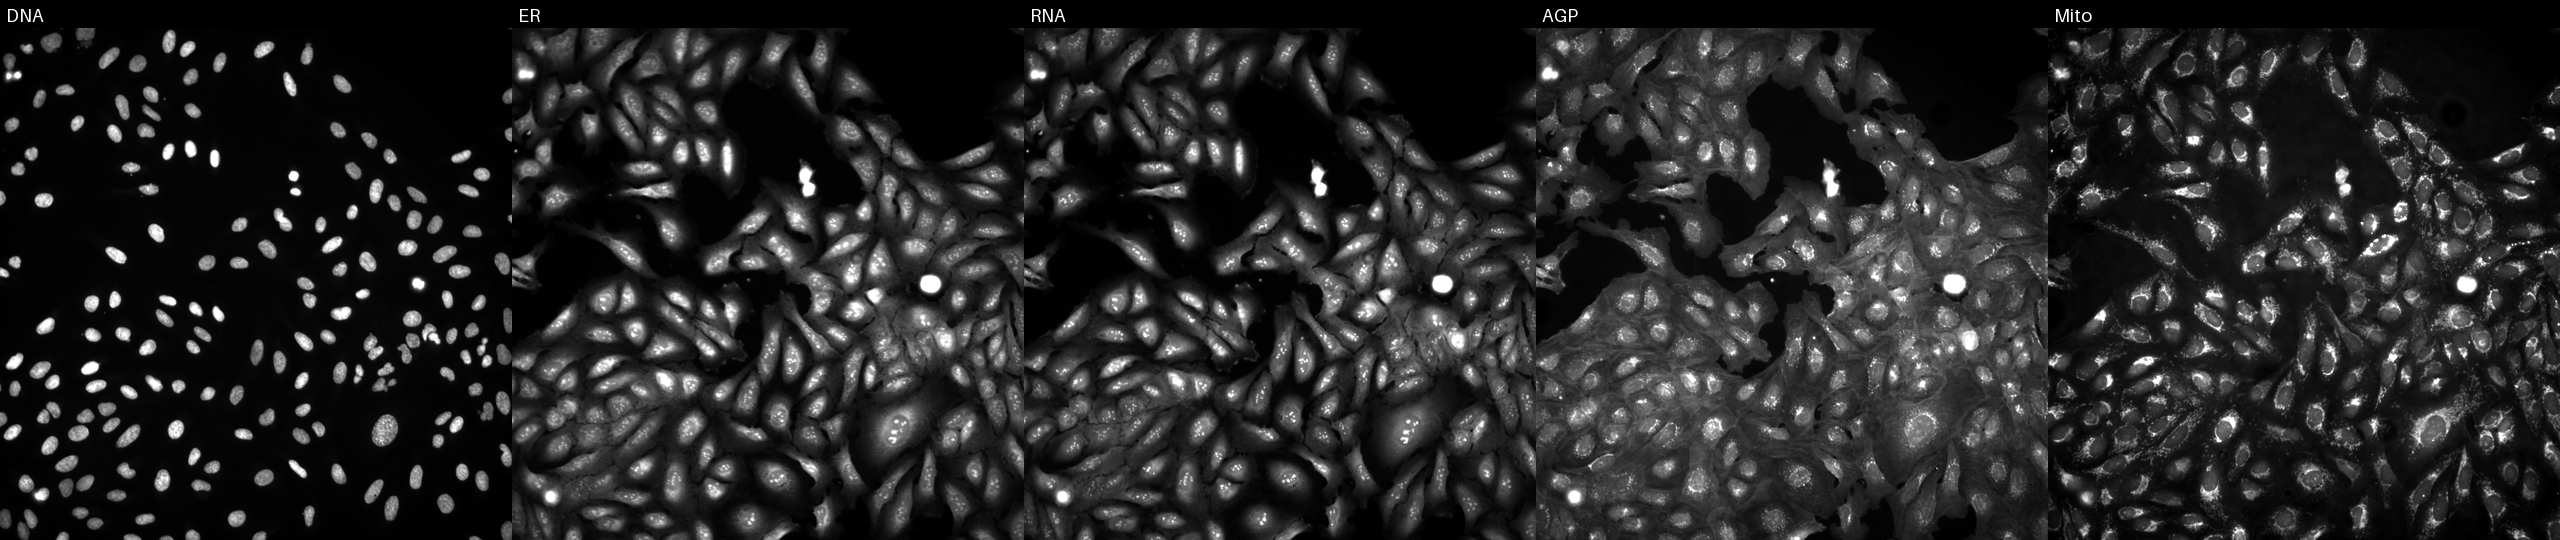
U2OS cells, Cell Painting assay, in an empty control well (no perturbation) (JUMP id JCP2022_999999). Panels show, left to right, Hoechst 33342, concanavalin A, SYTO 14, phalloidin and WGA, MitoTracker. Each panel is percentile-stretched 16-bit fluorescence.